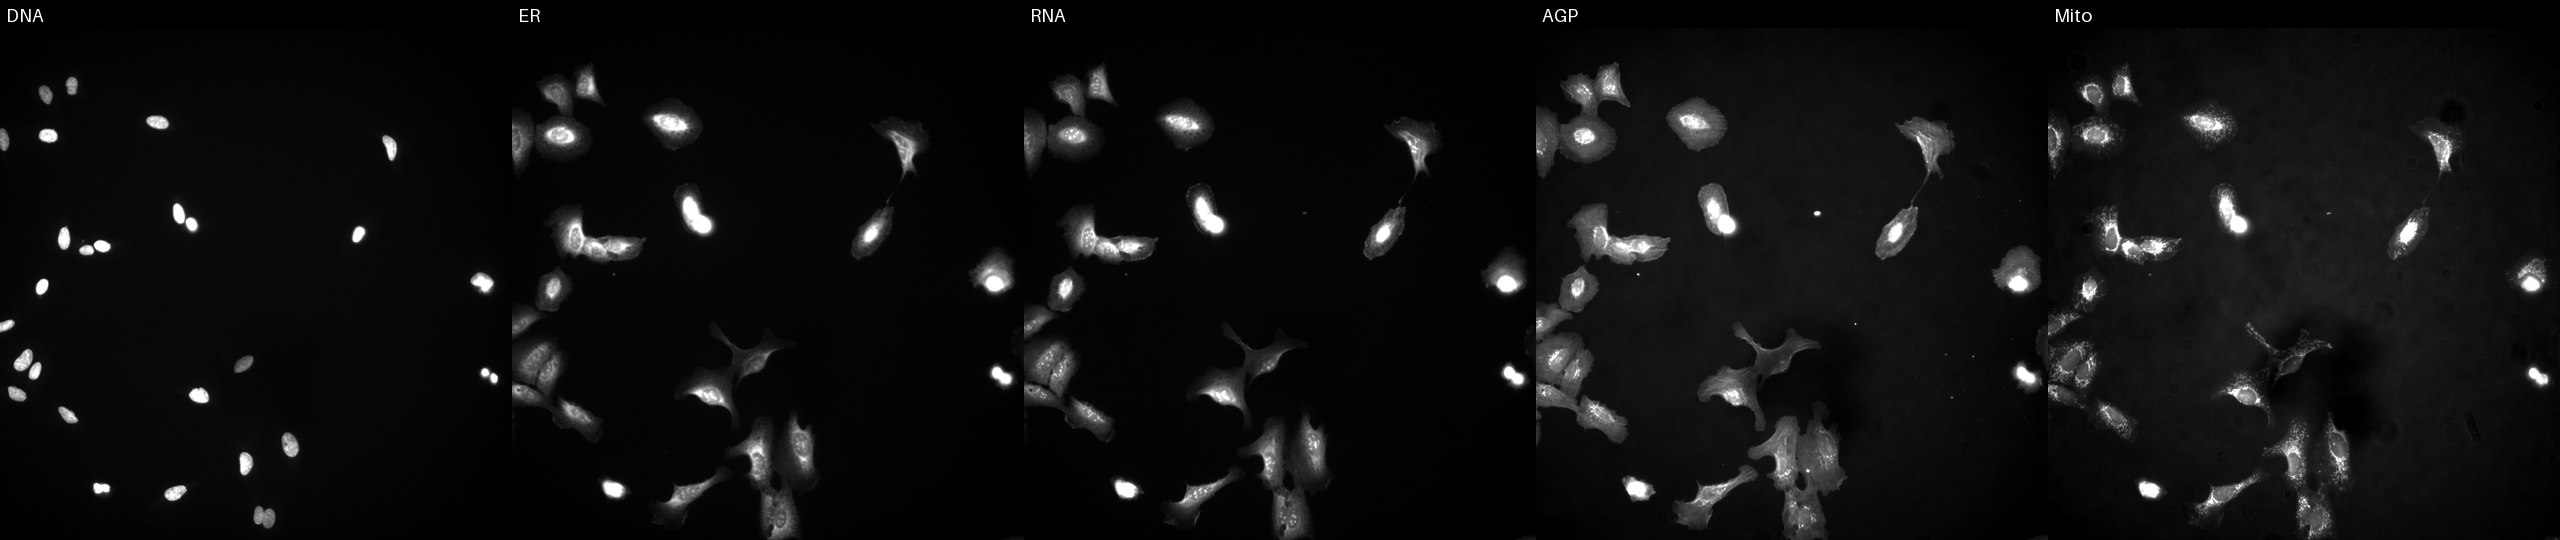
JUMP Cell Painting — ORF plate. U2OS cells with NELL1 overexpressed (ORF). From left to right: Hoechst 33342, concanavalin A, SYTO 14, phalloidin and WGA, MitoTracker.